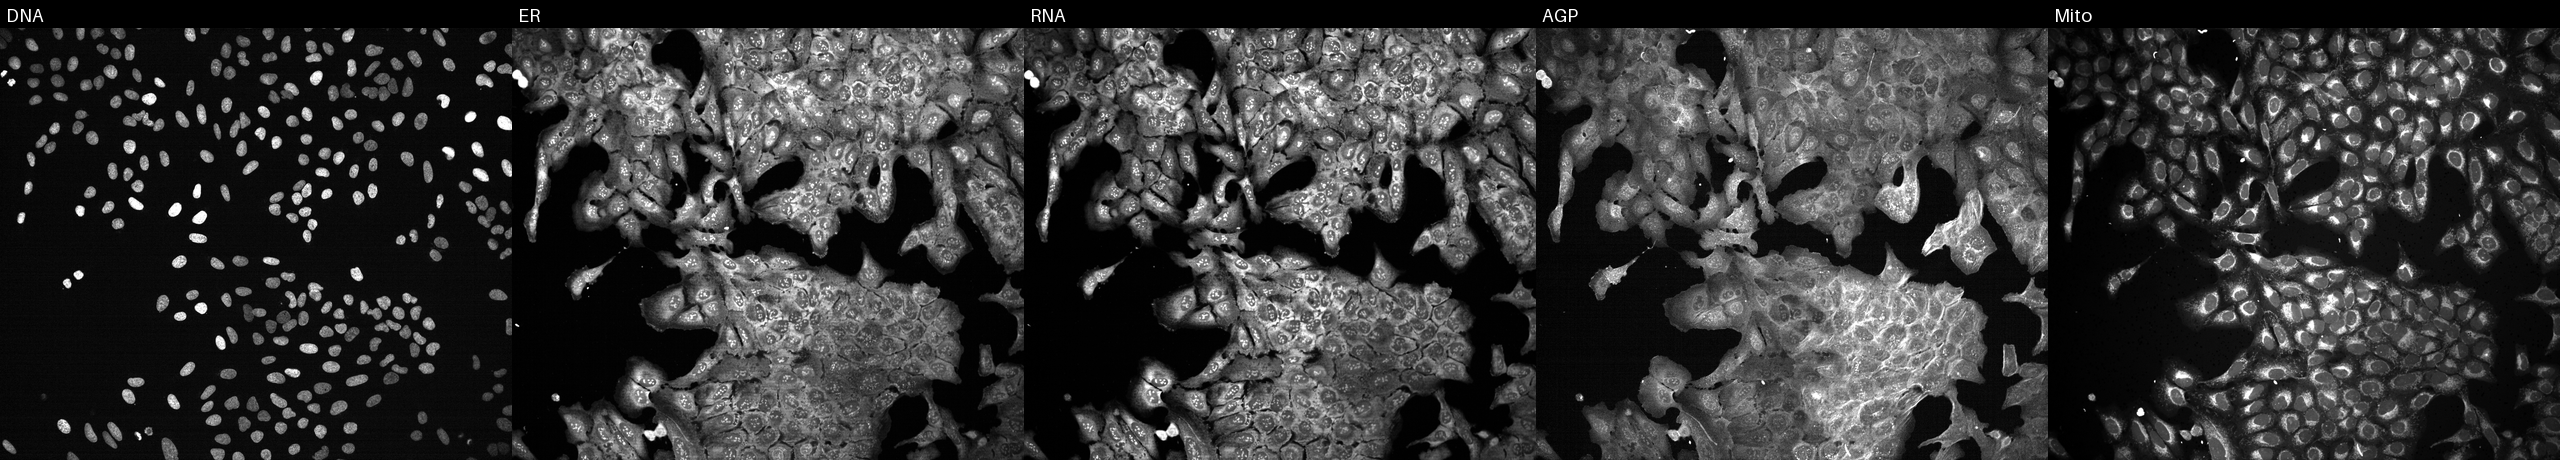
JUMP Cell Painting — CRISPR plate. U2OS cells with a non-targeting CRISPR guide (negative control). From left to right: DNA (nuclei); ER (endoplasmic reticulum); RNA (nucleoli and cytoplasmic RNA); AGP (actin cytoskeleton, Golgi, and plasma membrane); Mito (mitochondria). Source 13, plate CP-CC9-R2-01, well I23.